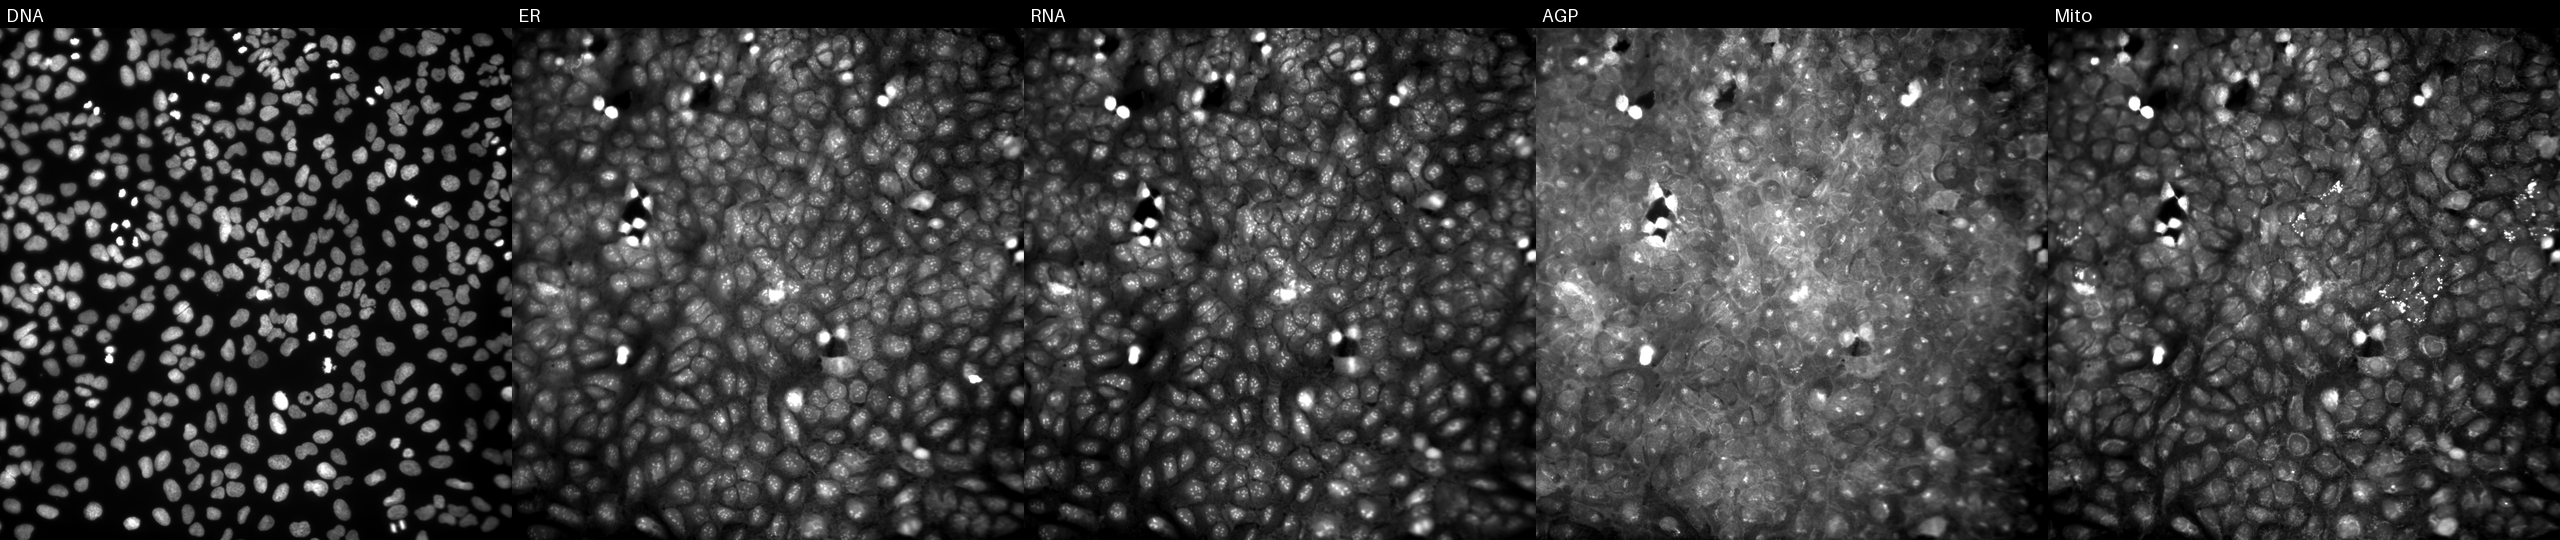
High-content fluorescence microscopy (Cell Painting). Cell line: U2OS. Perturbation: perturbed with a small-molecule compound (JUMP id JCP2022_091060). From left to right: DNA (nuclei); ER (endoplasmic reticulum); RNA (nucleoli and cytoplasmic RNA); AGP (actin cytoskeleton, Golgi, and plasma membrane); Mito (mitochondria).